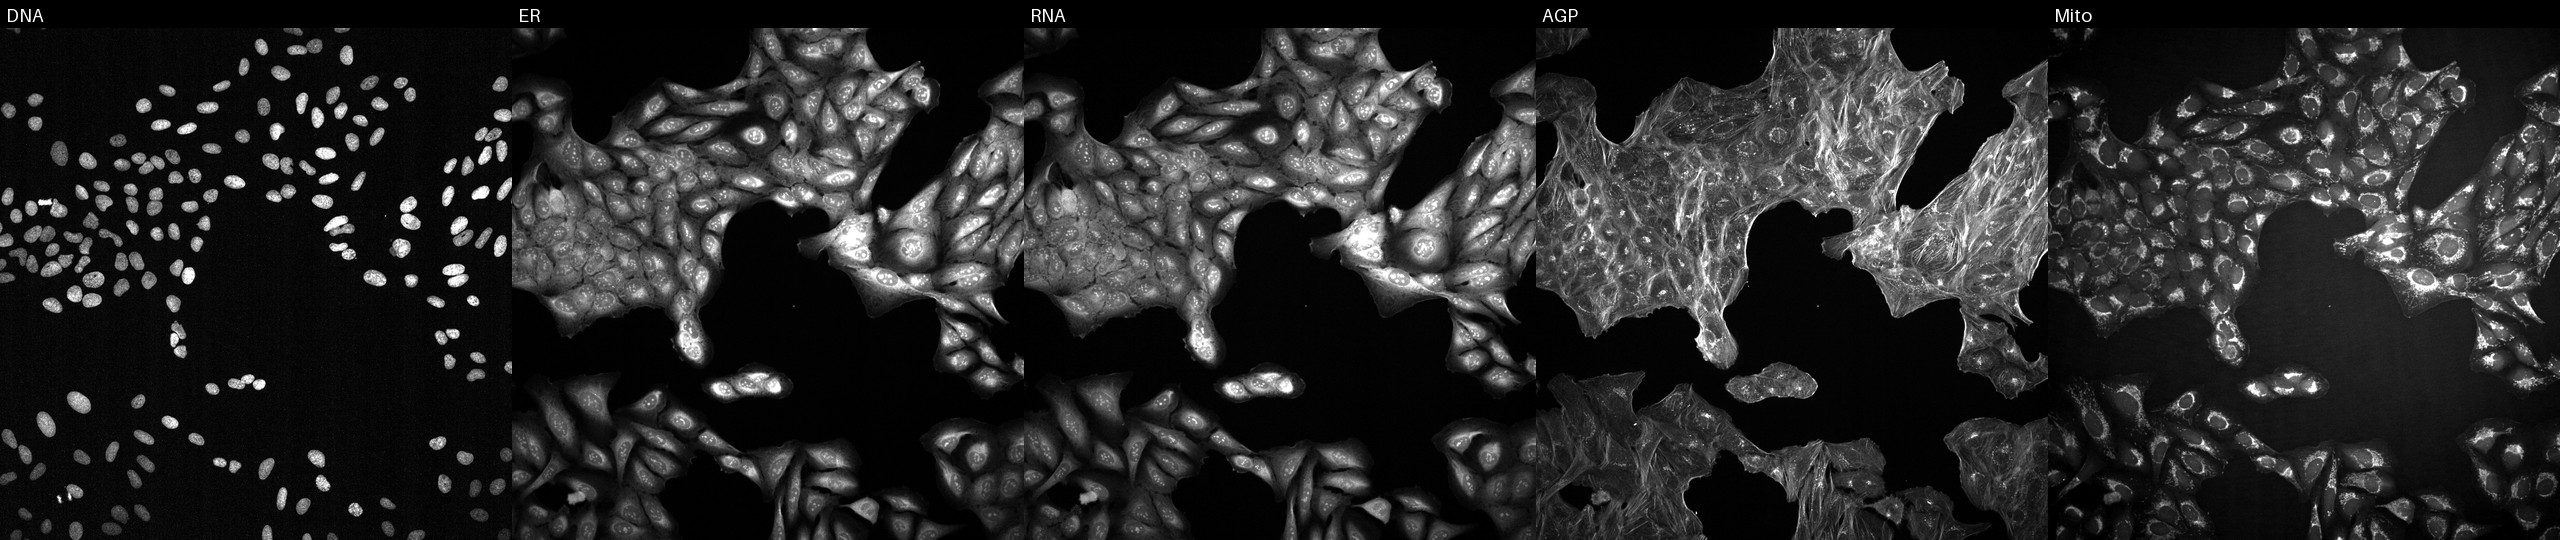
This image strip shows the five Cell Painting channels for a single field of U2OS cells perturbed with a small-molecule compound (InChIKey LLVZBTWPGQVVLW-UHFFFAOYSA-N) (JUMP id JCP2022_050271). The five panels, left to right, show Hoechst 33342, concanavalin A, SYTO 14, phalloidin and WGA, MitoTracker.